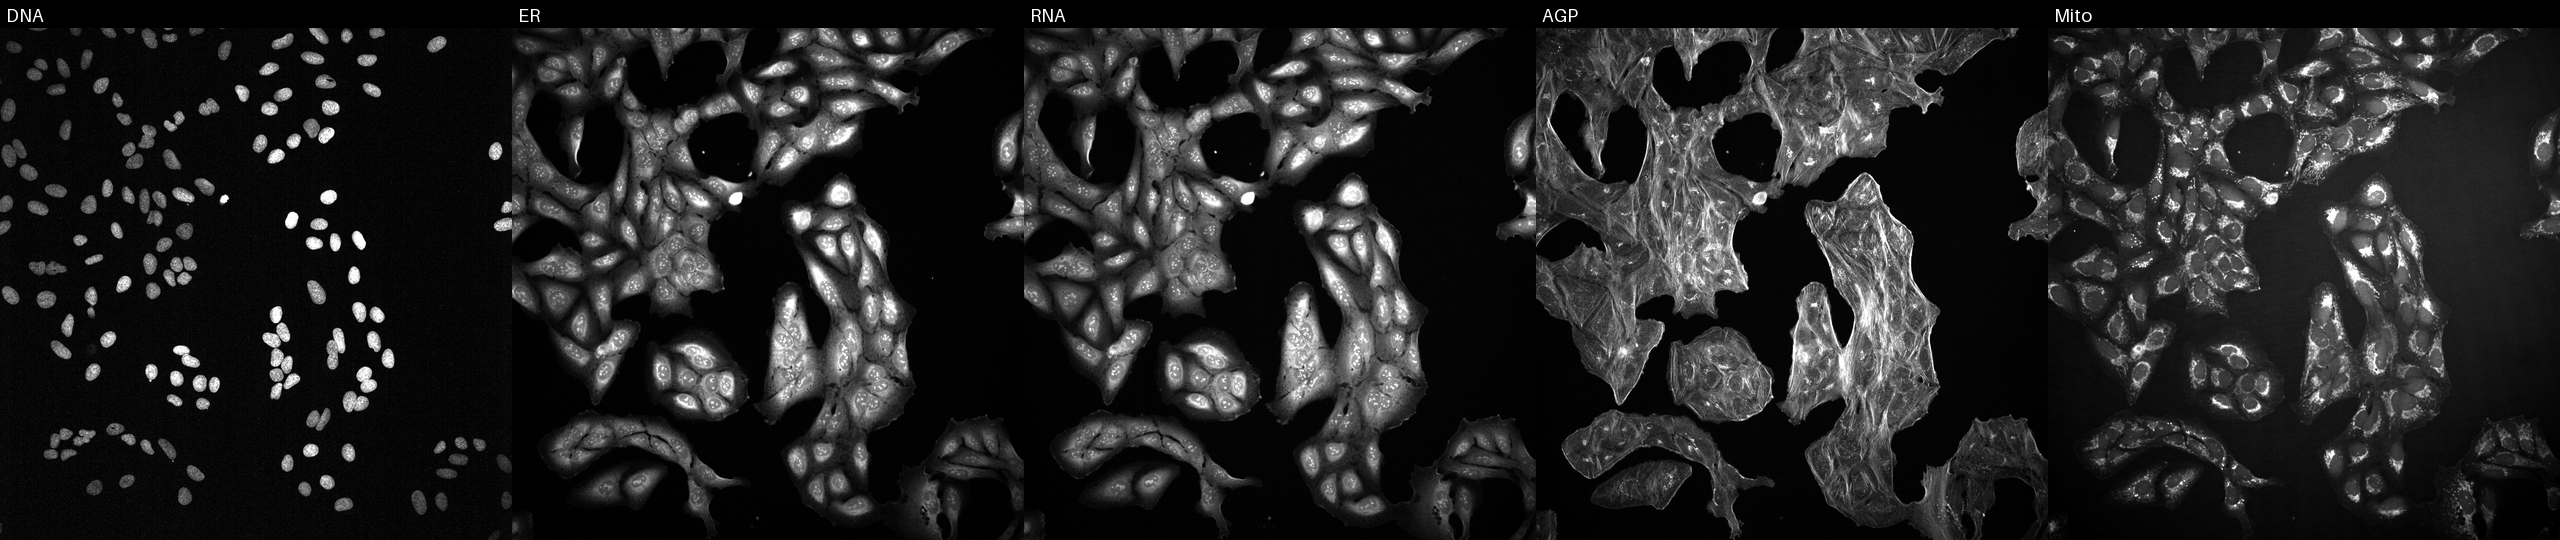
Five-channel Cell Painting image of U2OS cells treated with DMSO vehicle only (negative control). From left to right: DNA, ER, RNA, AGP, and Mito.